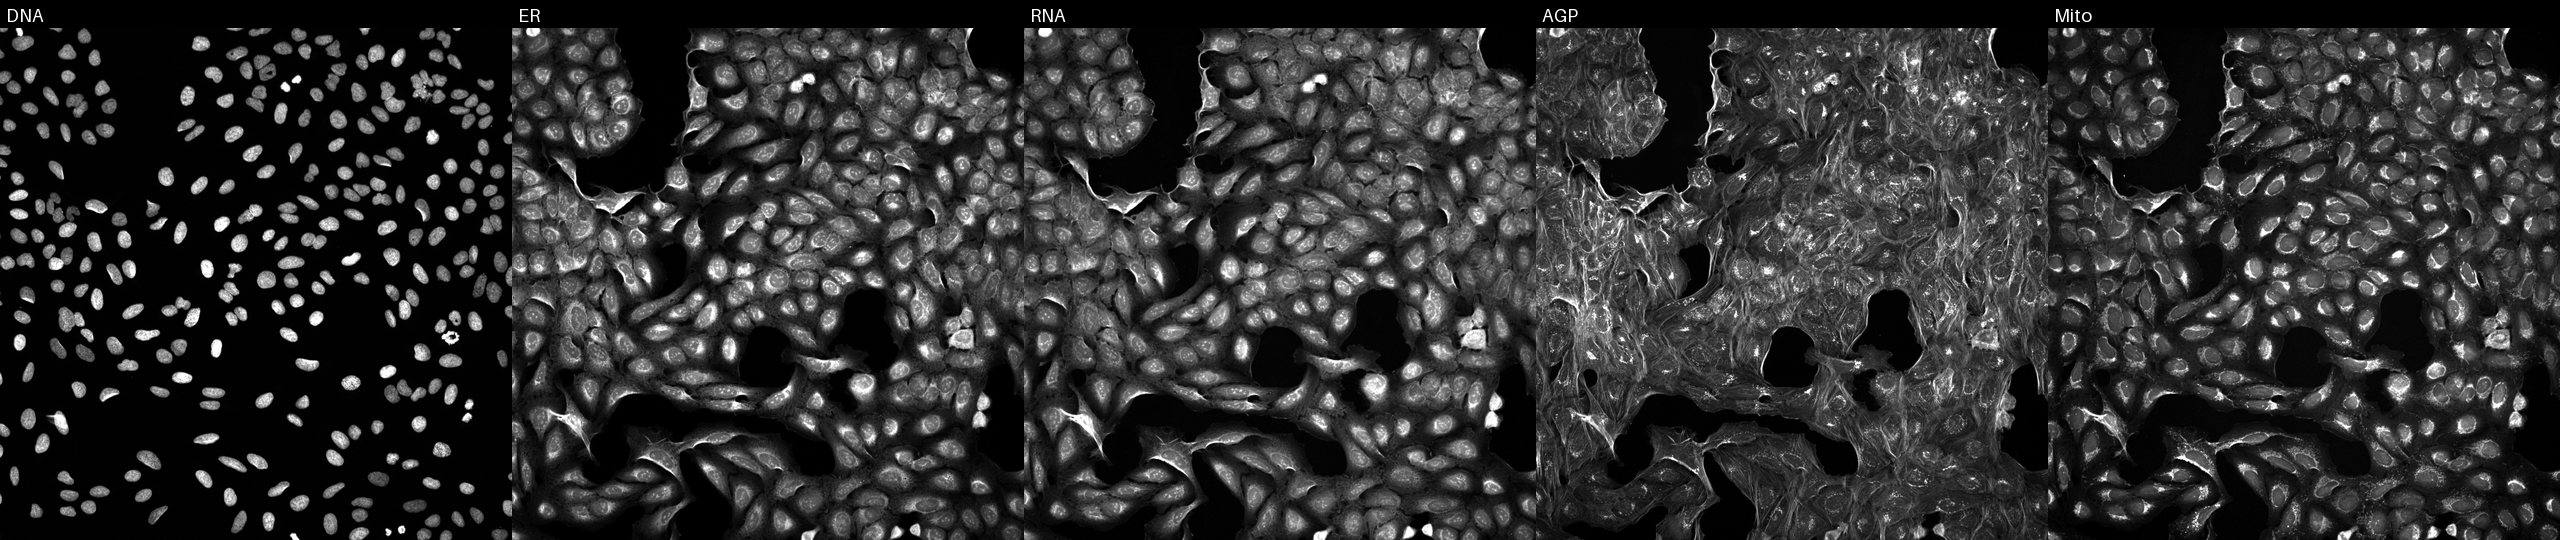
U2OS cells, Cell Painting assay, treated with a small-molecule compound (InChIKey GMROZDPZEUVIGD-UHFFFAOYSA-N). The five panels, left to right, show DNA (nuclei); ER (endoplasmic reticulum); RNA (nucleoli and cytoplasmic RNA); AGP (actin cytoskeleton, Golgi, and plasma membrane); Mito (mitochondria). Each panel is percentile-stretched 16-bit fluorescence.